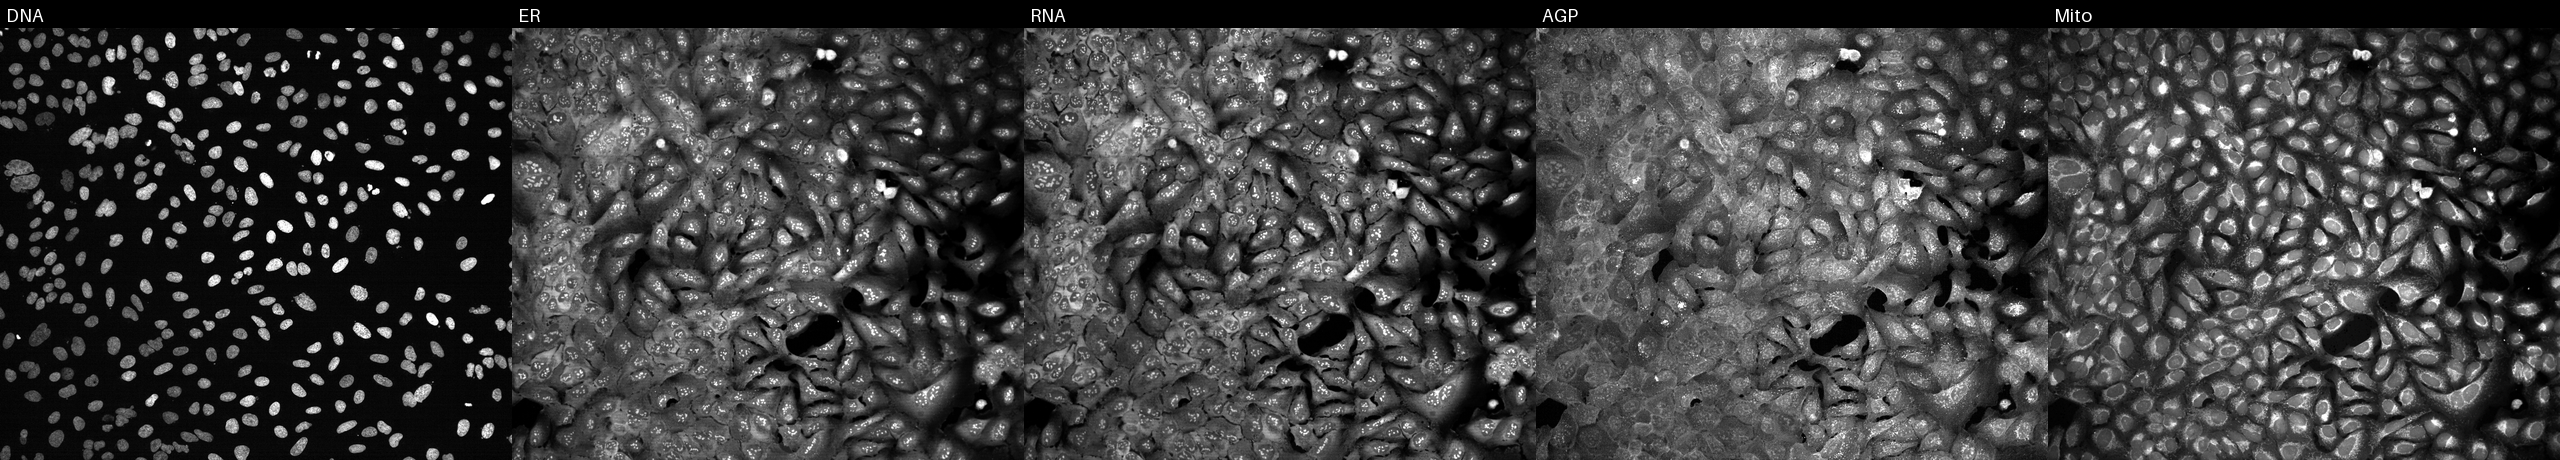
This image strip shows the five Cell Painting channels for a single field of U2OS cells CRISPR-edited to disrupt CA10. From left to right: DNA, ER, RNA, AGP, and Mito. Source 13, plate CP-CC9-R5-01, well O05.